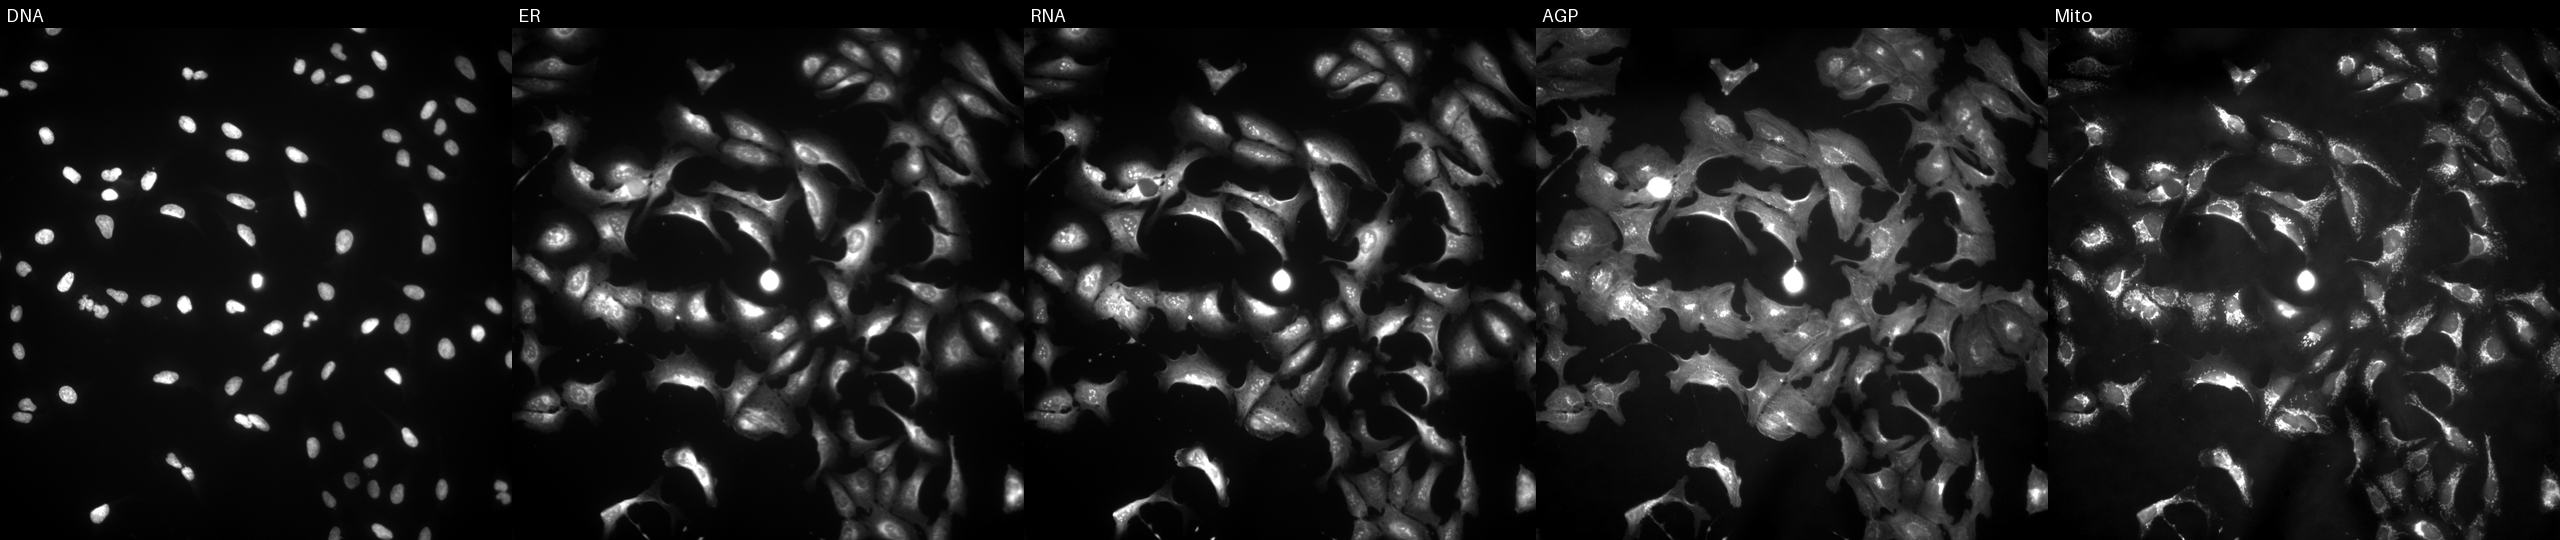
JUMP Cell Painting — ORF plate. U2OS cells with PREB overexpressed (ORF). The five panels, left to right, show DNA, ER, RNA, AGP, and Mito.